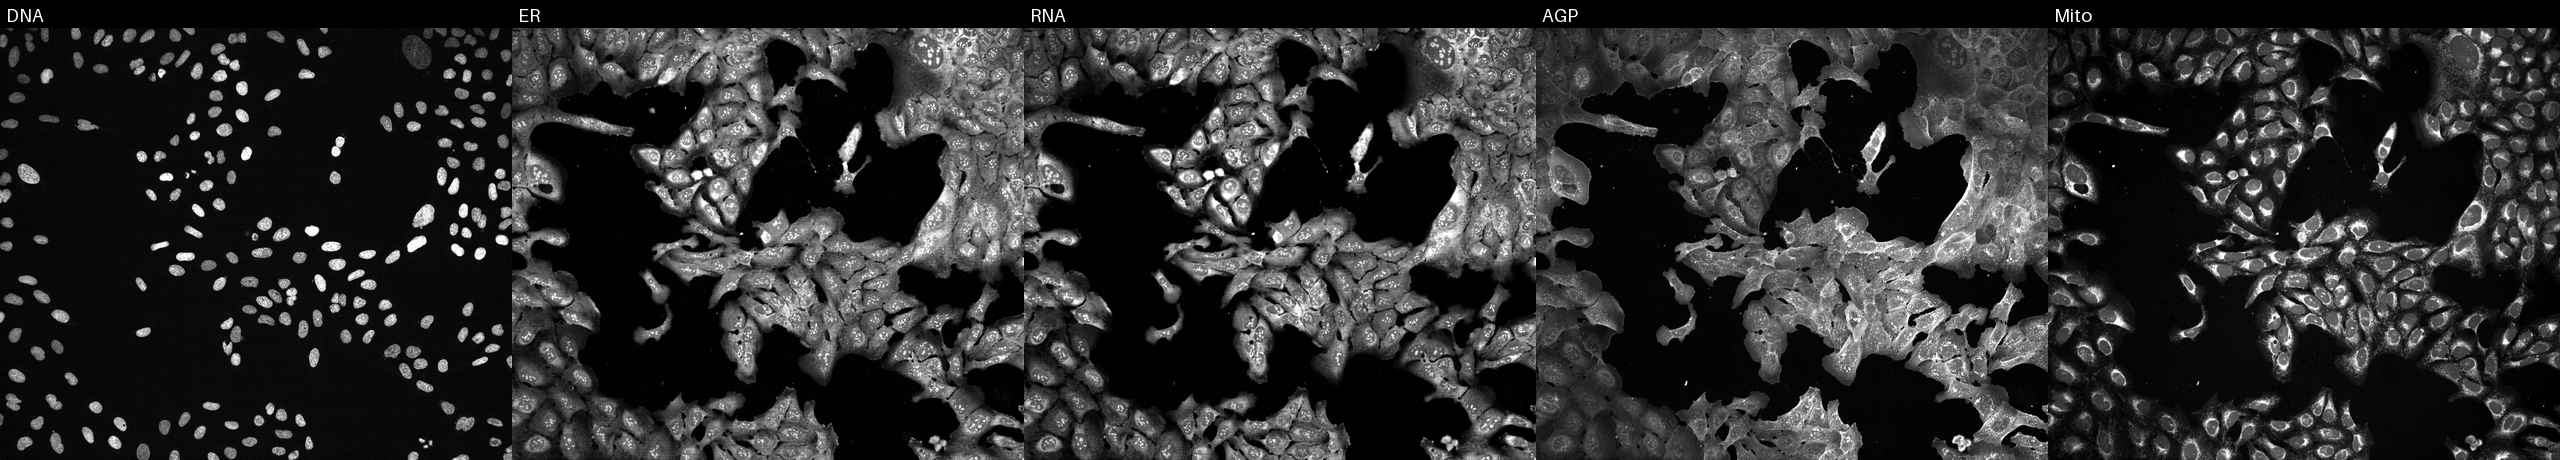
JUMP Cell Painting — CRISPR plate. U2OS cells with CASP2 knocked out by CRISPR. From left to right: DNA, ER, RNA, AGP, and Mito.